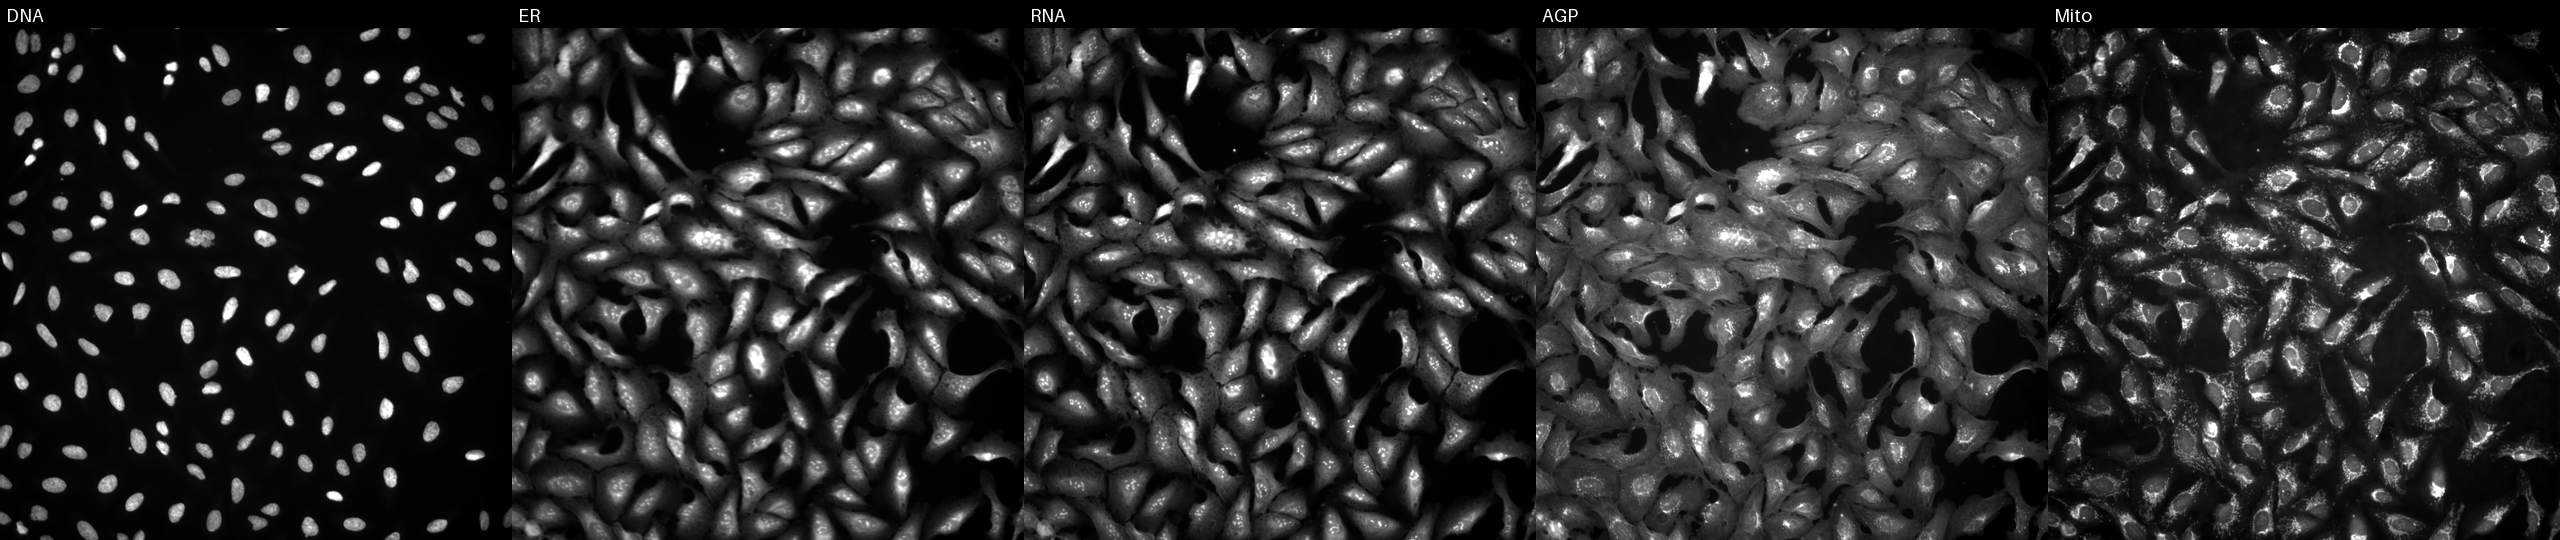
Five-channel Cell Painting image of U2OS cells overexpressing PSME1 via ORF transduction (JUMP id JCP2022_901245). The five panels, left to right, show DNA (nuclei); ER (endoplasmic reticulum); RNA (nucleoli and cytoplasmic RNA); AGP (actin cytoskeleton, Golgi, and plasma membrane); Mito (mitochondria).